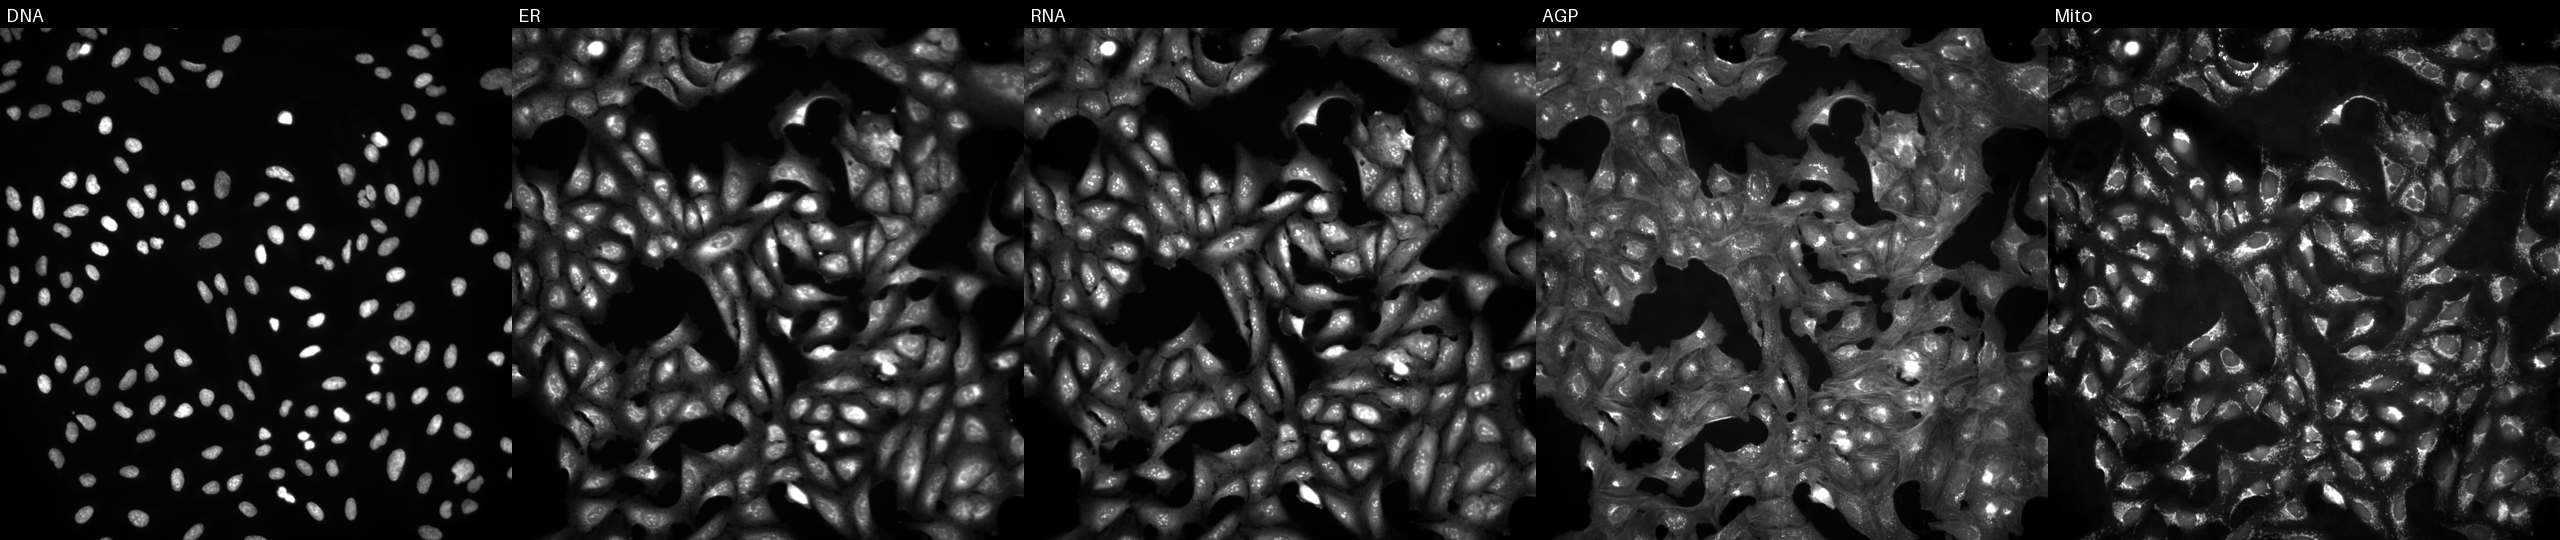
High-content fluorescence microscopy (Cell Painting). Cell line: U2OS. Perturbation: in an empty control well (no perturbation) (JUMP id JCP2022_999999). The five panels, left to right, show DNA, ER, RNA, AGP, and Mito.